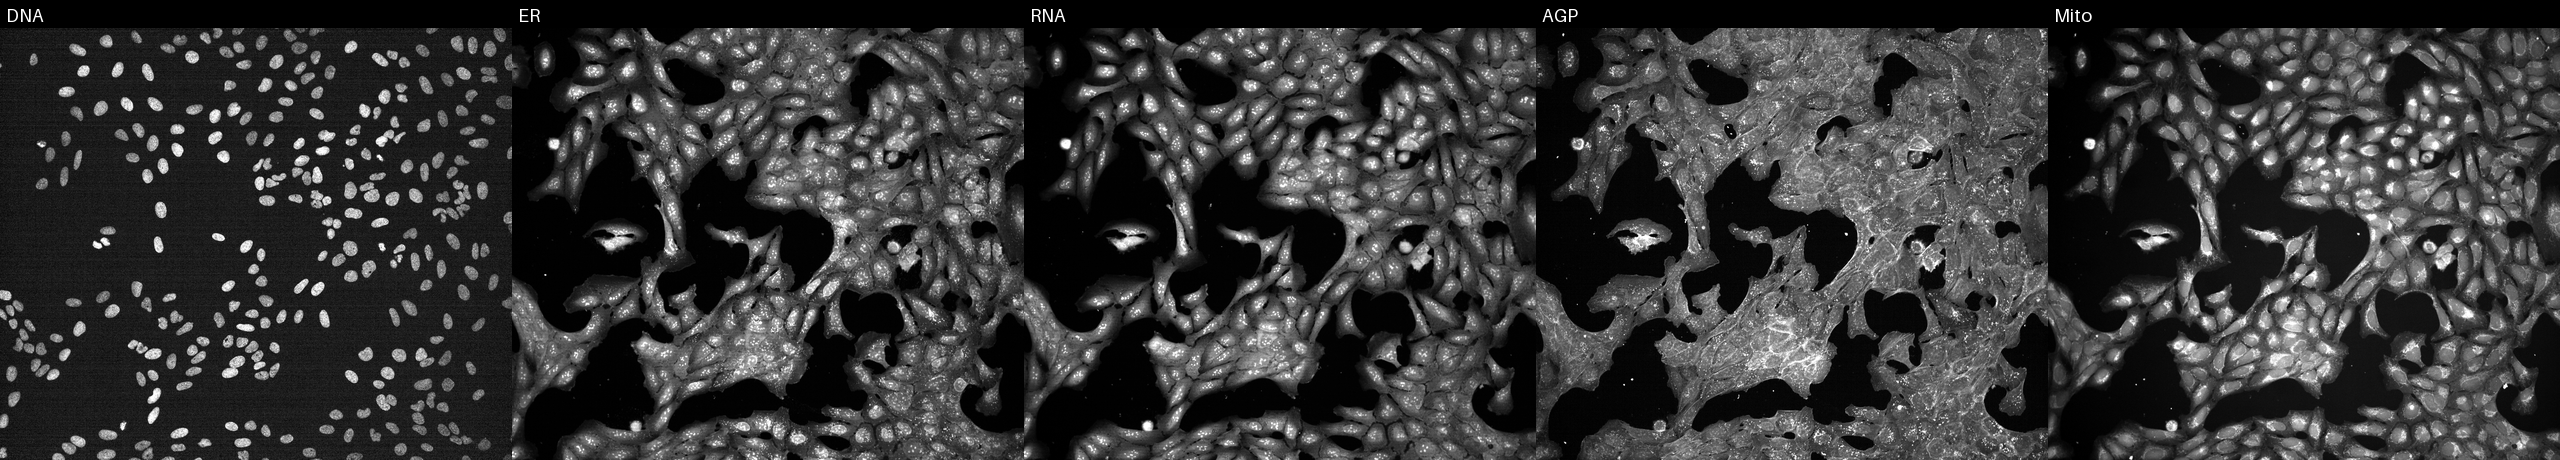
Five-channel Cell Painting image of U2OS cells treated with a small-molecule compound (InChIKey ZJMDTBBCNMGFMS-UHFFFAOYSA-N). Panels show, left to right, DNA (nuclei); ER (endoplasmic reticulum); RNA (nucleoli and cytoplasmic RNA); AGP (actin cytoskeleton, Golgi, and plasma membrane); Mito (mitochondria). Source 7, plate CP1-SC1-25, well C18.